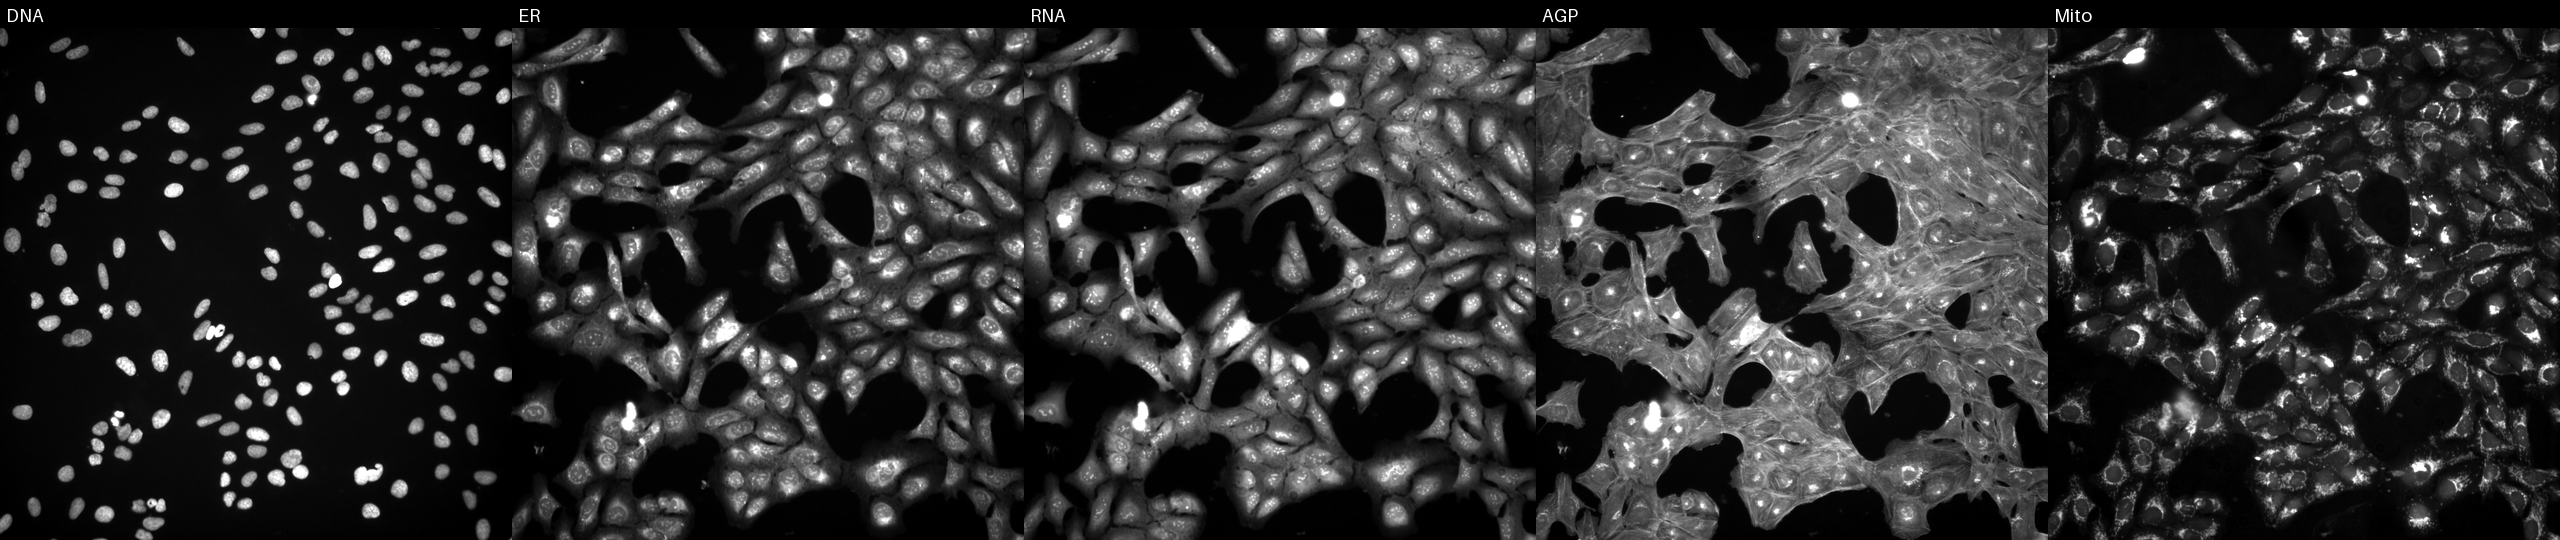
This image strip shows the five Cell Painting channels for a single field of U2OS cells perturbed with a small-molecule compound (InChIKey PDMUULPVBYQBBK-UHFFFAOYSA-N) (JUMP id JCP2022_067887). Channels (left→right): DNA, ER, RNA, AGP, and Mito.